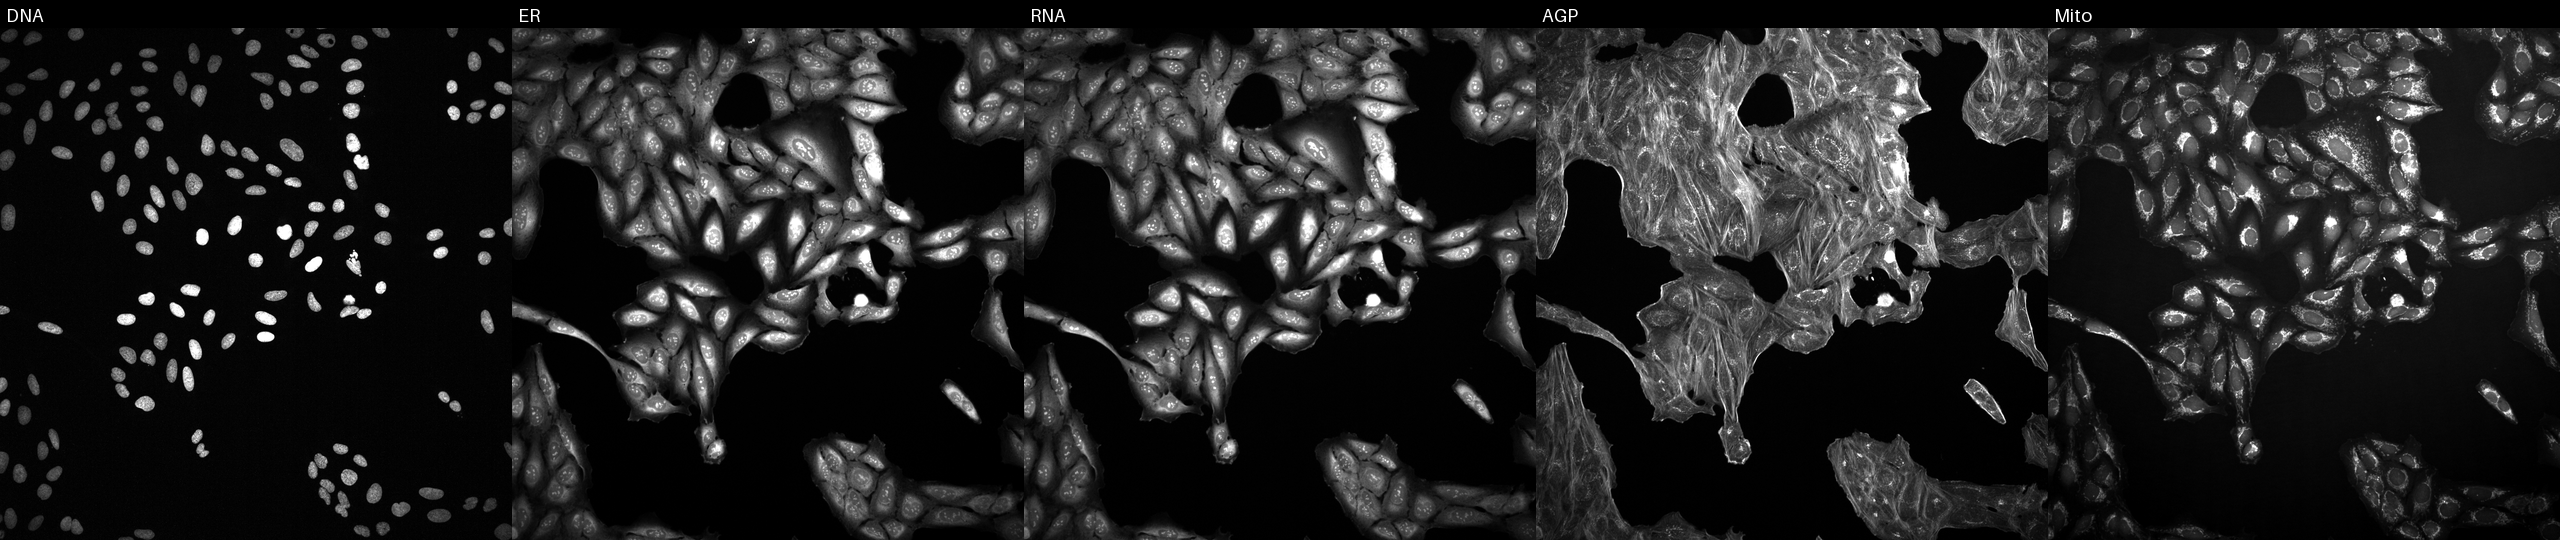
Five-channel Cell Painting image of U2OS cells perturbed with a small-molecule compound (InChIKey KXDROGADUISDGY-UHFFFAOYSA-N) (JUMP id JCP2022_047559). From left to right: Hoechst 33342, concanavalin A, SYTO 14, phalloidin and WGA, MitoTracker. Source 2, plate 1053597936, well B21.